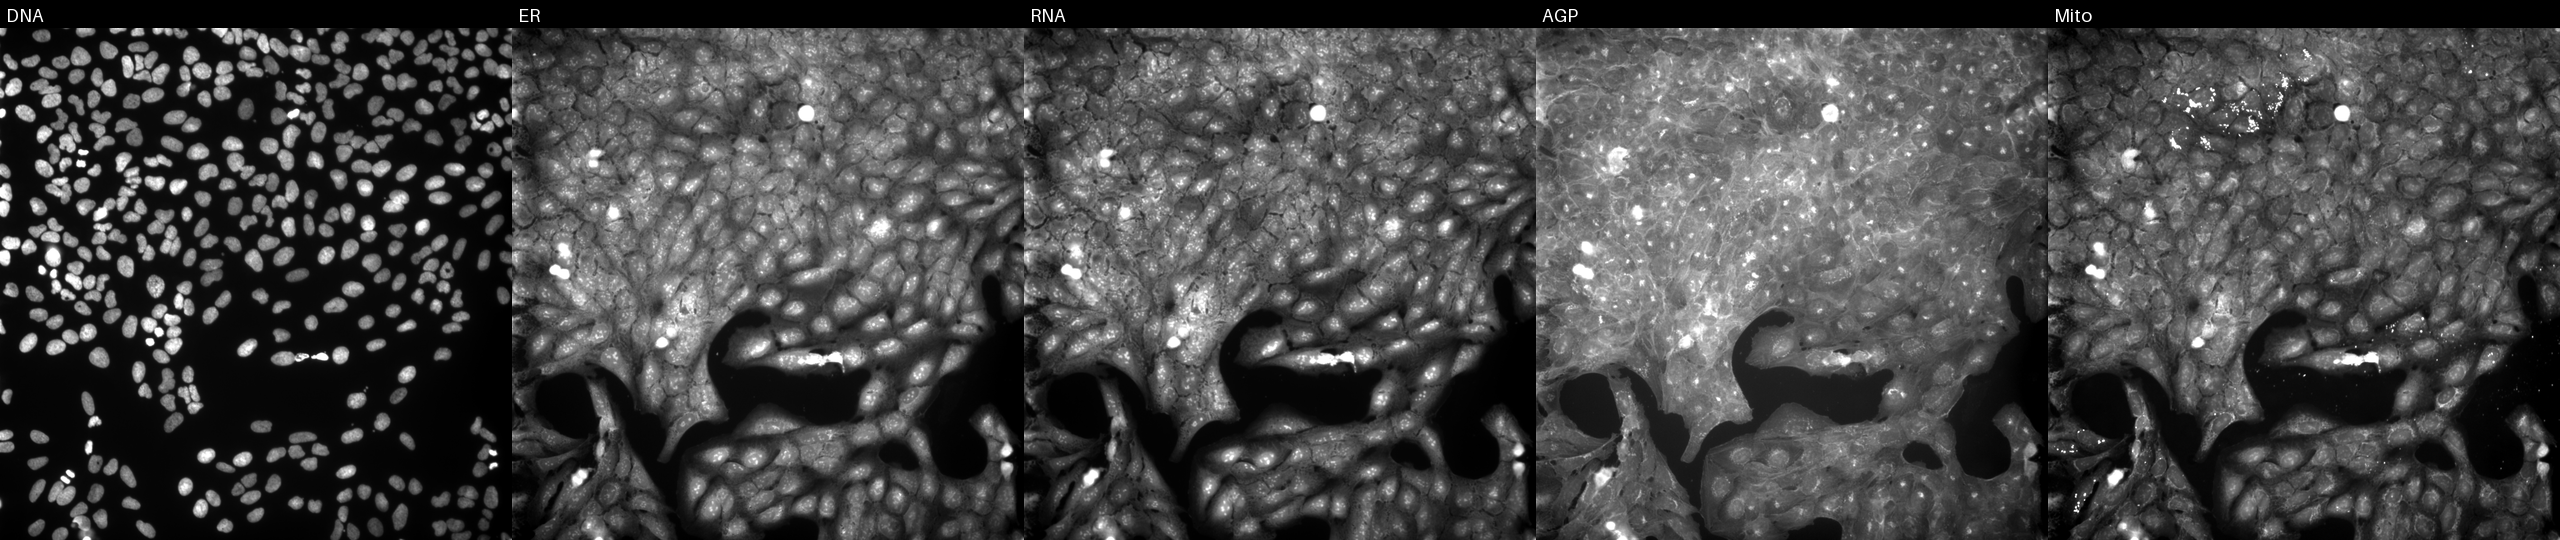
Five-channel Cell Painting image of U2OS cells exposed to the positive-control compound dexamethasone. From left to right: DNA, ER, RNA, AGP, and Mito. Source 9, plate GR00003382, well K25.